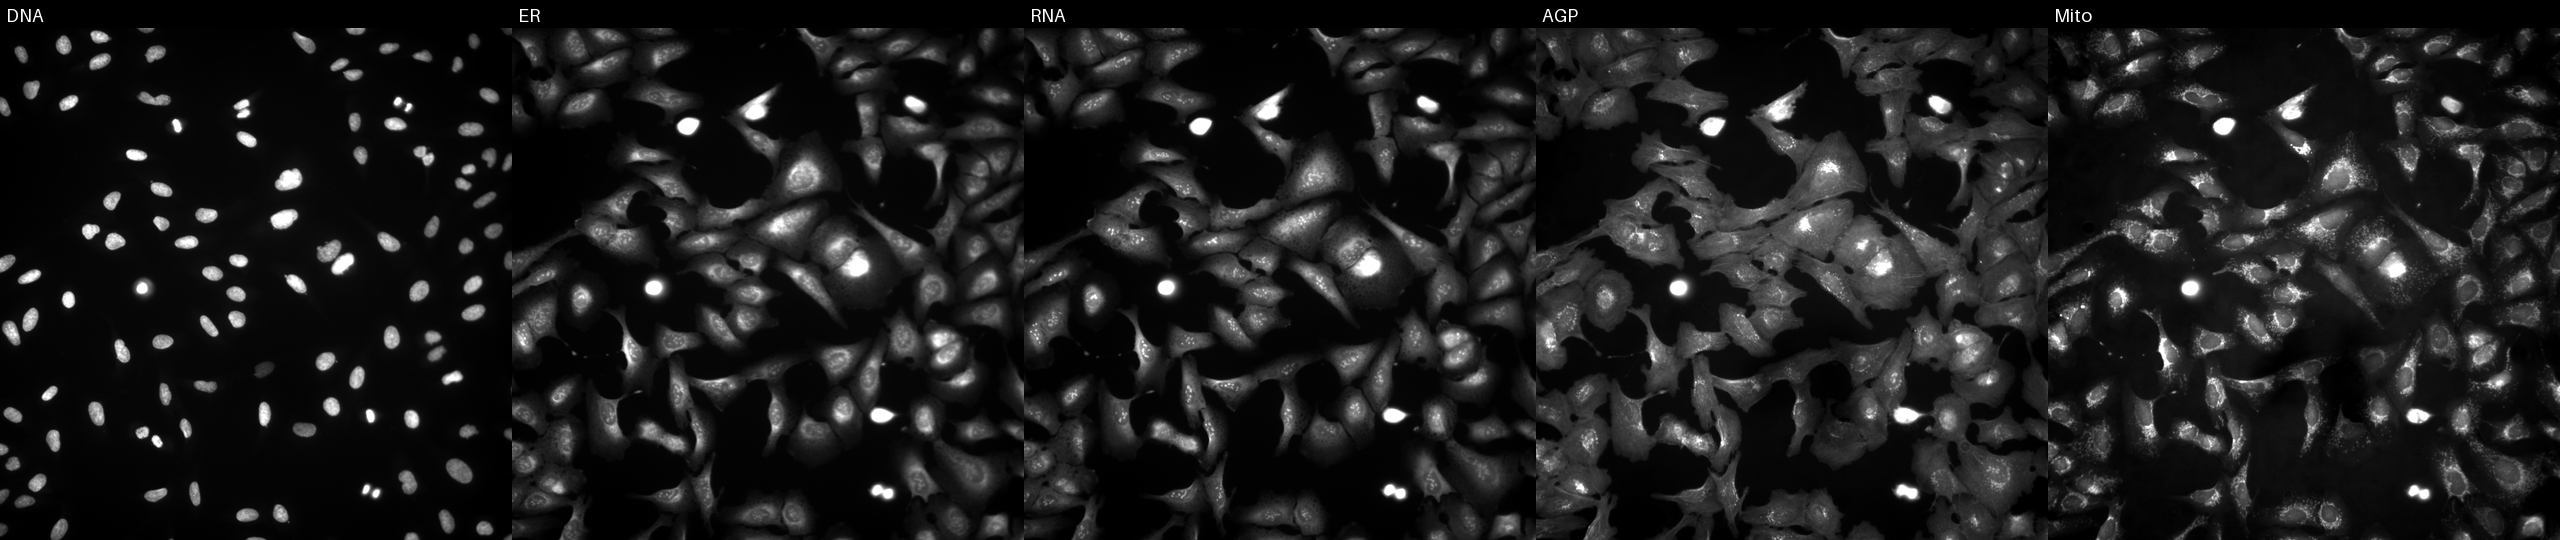
High-content fluorescence microscopy (Cell Painting). Cell line: U2OS. Perturbation: overexpressing SH3BGRL2 via ORF transduction. From left to right: Hoechst 33342, concanavalin A, SYTO 14, phalloidin and WGA, MitoTracker.